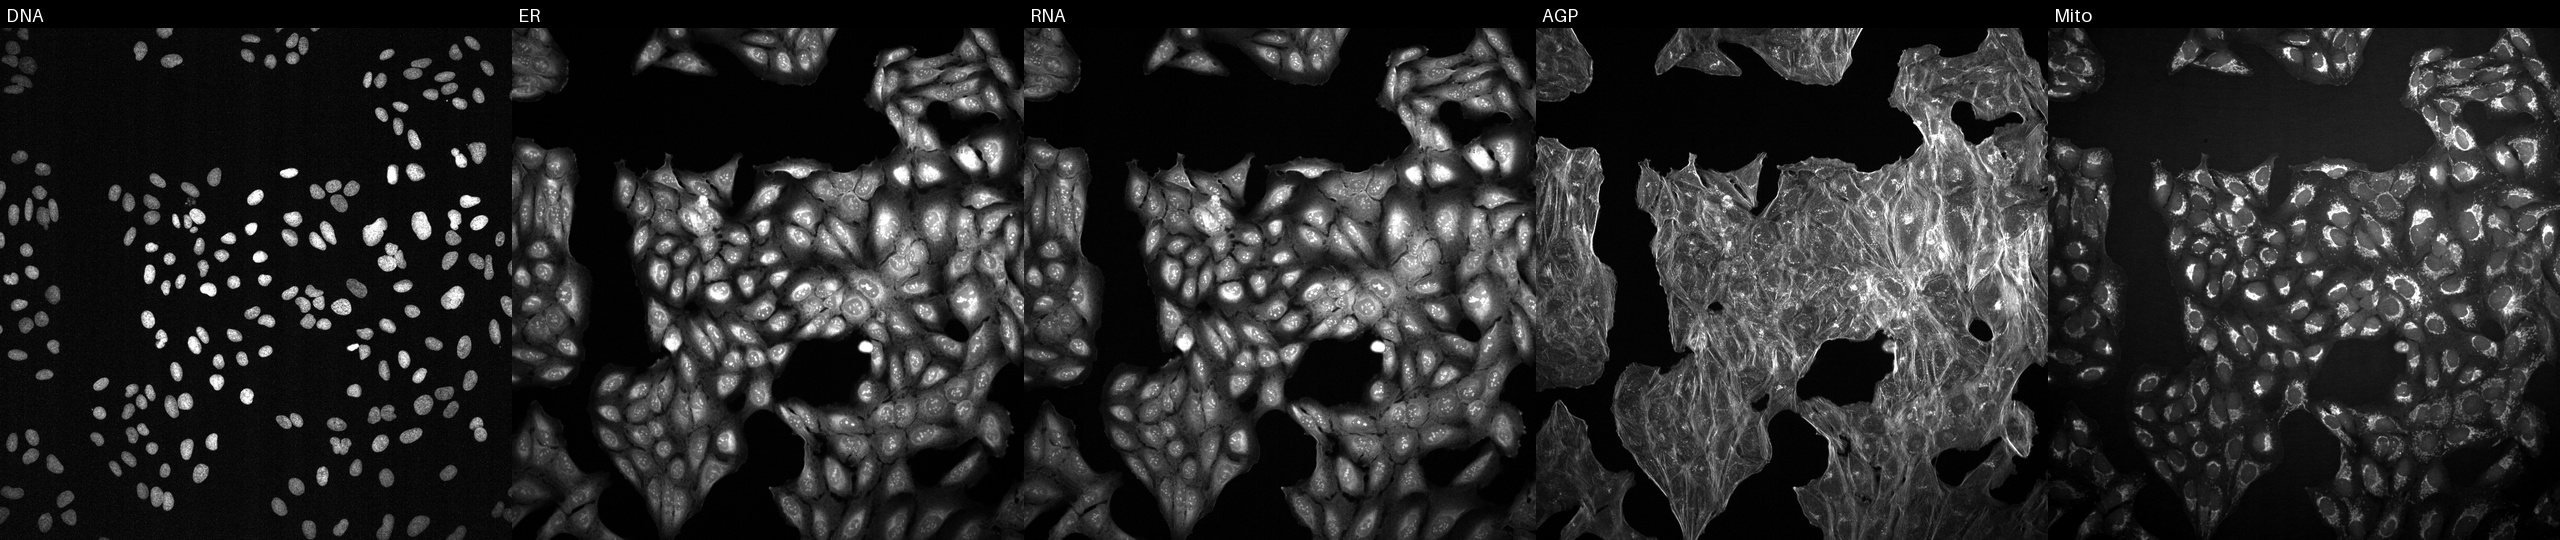
This image strip shows the five Cell Painting channels for a single field of U2OS cells treated with a small-molecule compound (JUMP id JCP2022_003951). Panels show, left to right, Hoechst 33342, concanavalin A, SYTO 14, phalloidin and WGA, MitoTracker.